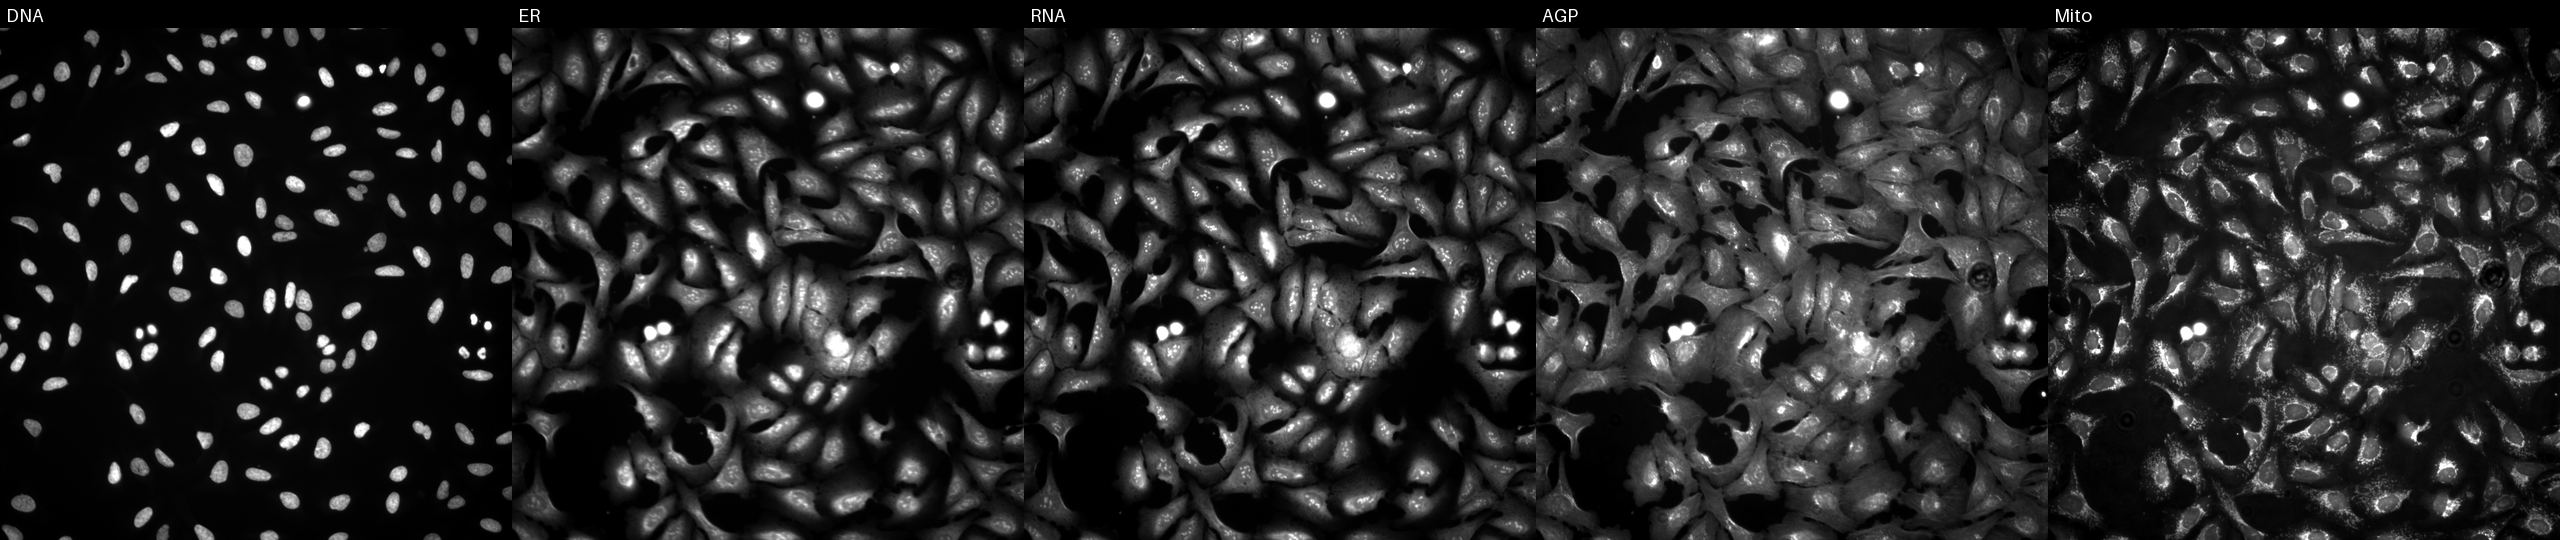
This image strip shows the five Cell Painting channels for a single field of U2OS cells with SMARCAL1 overexpressed (ORF) (JUMP id JCP2022_902949). From left to right: DNA (nuclei); ER (endoplasmic reticulum); RNA (nucleoli and cytoplasmic RNA); AGP (actin cytoskeleton, Golgi, and plasma membrane); Mito (mitochondria).